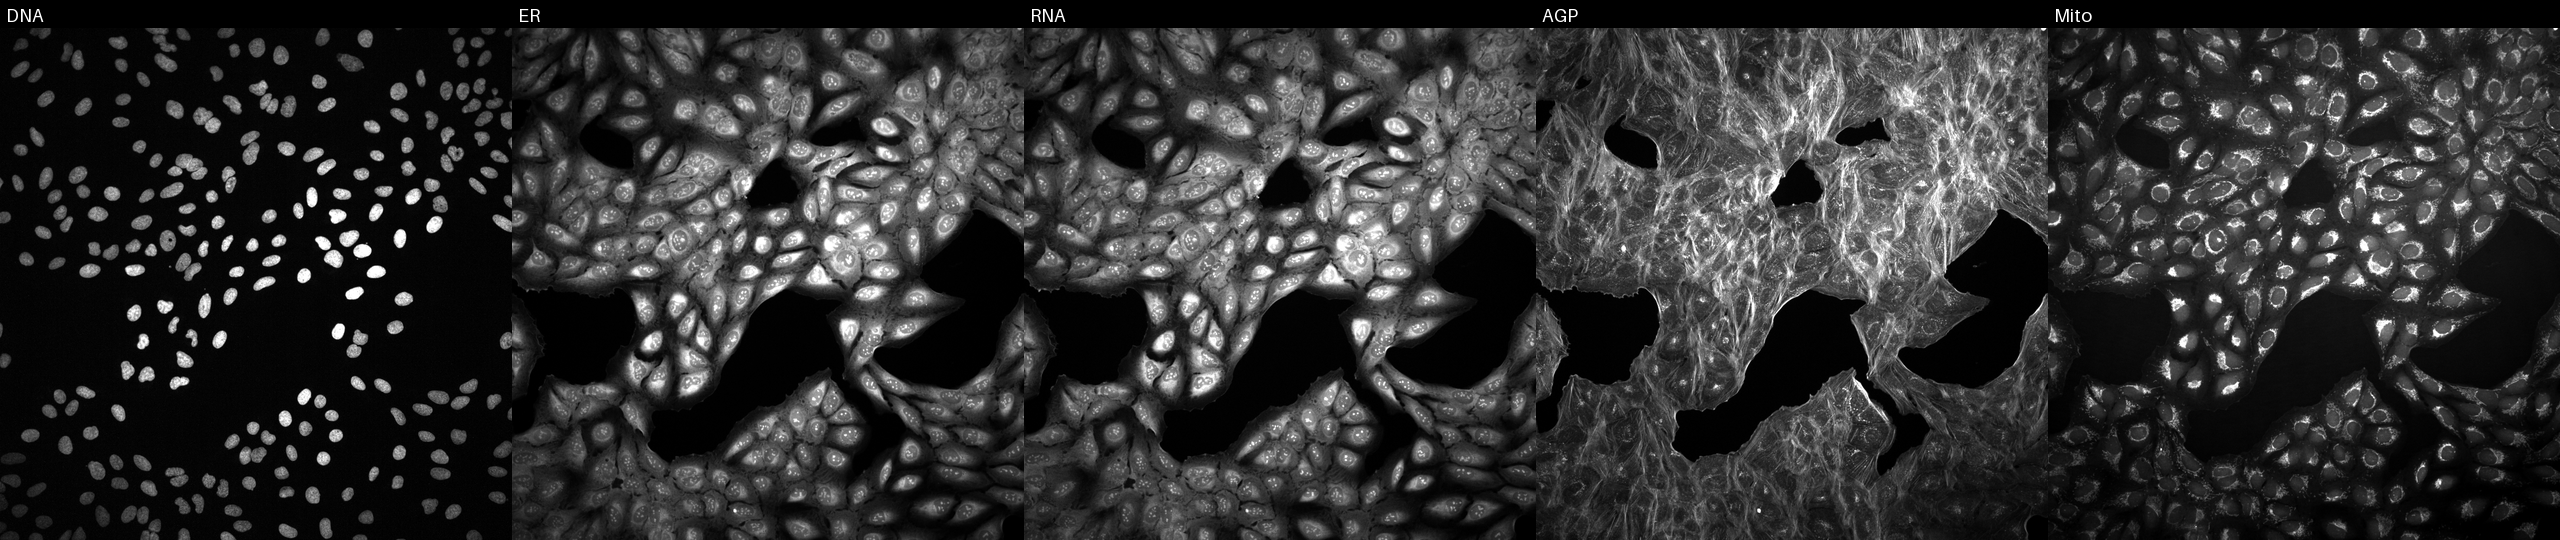
Five-channel Cell Painting image of U2OS cells treated with a small-molecule compound (InChIKey NEMHKCNXXRQYRF-UHFFFAOYSA-N). Panels show, left to right, Hoechst 33342, concanavalin A, SYTO 14, phalloidin and WGA, MitoTracker.